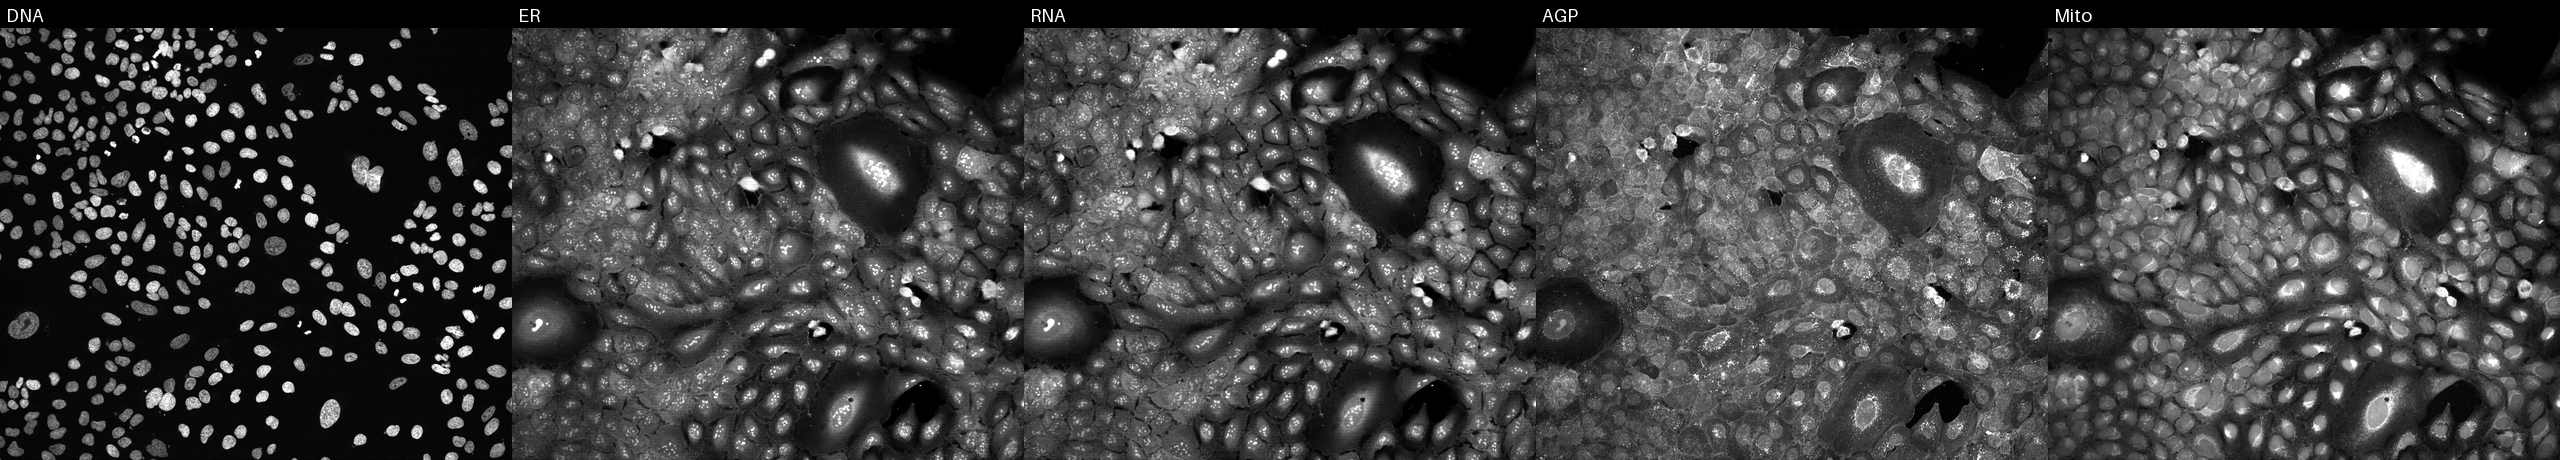
This image strip shows the five Cell Painting channels for a single field of U2OS cells CRISPR-edited to disrupt AIFM2 (JUMP id JCP2022_800334). The five panels, left to right, show Hoechst 33342, concanavalin A, SYTO 14, phalloidin and WGA, MitoTracker.